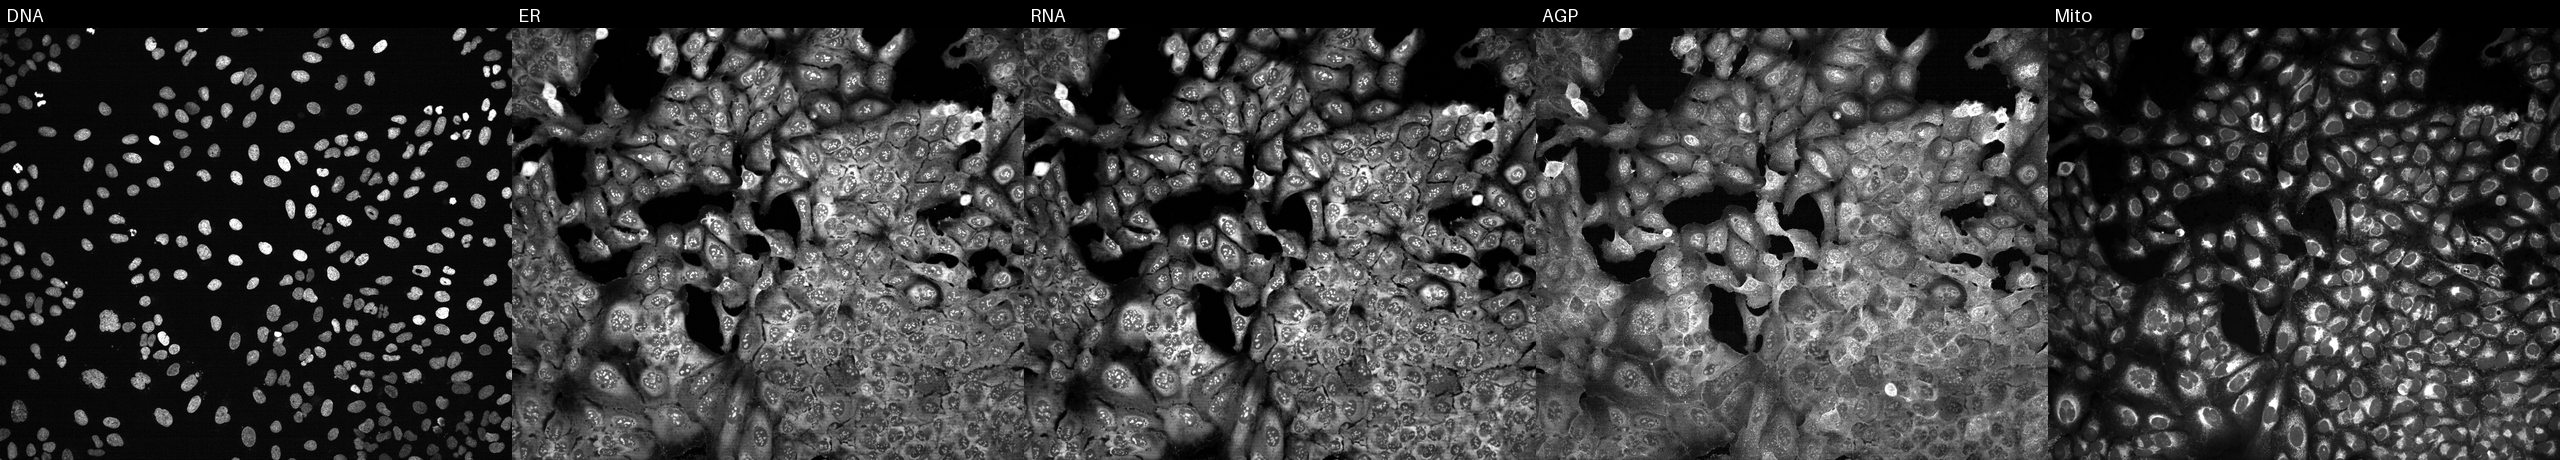
JUMP Cell Painting — CRISPR plate. U2OS cells with ATP13A5 knocked out by CRISPR (JUMP id JCP2022_800699). The five panels, left to right, show DNA, ER, RNA, AGP, and Mito.